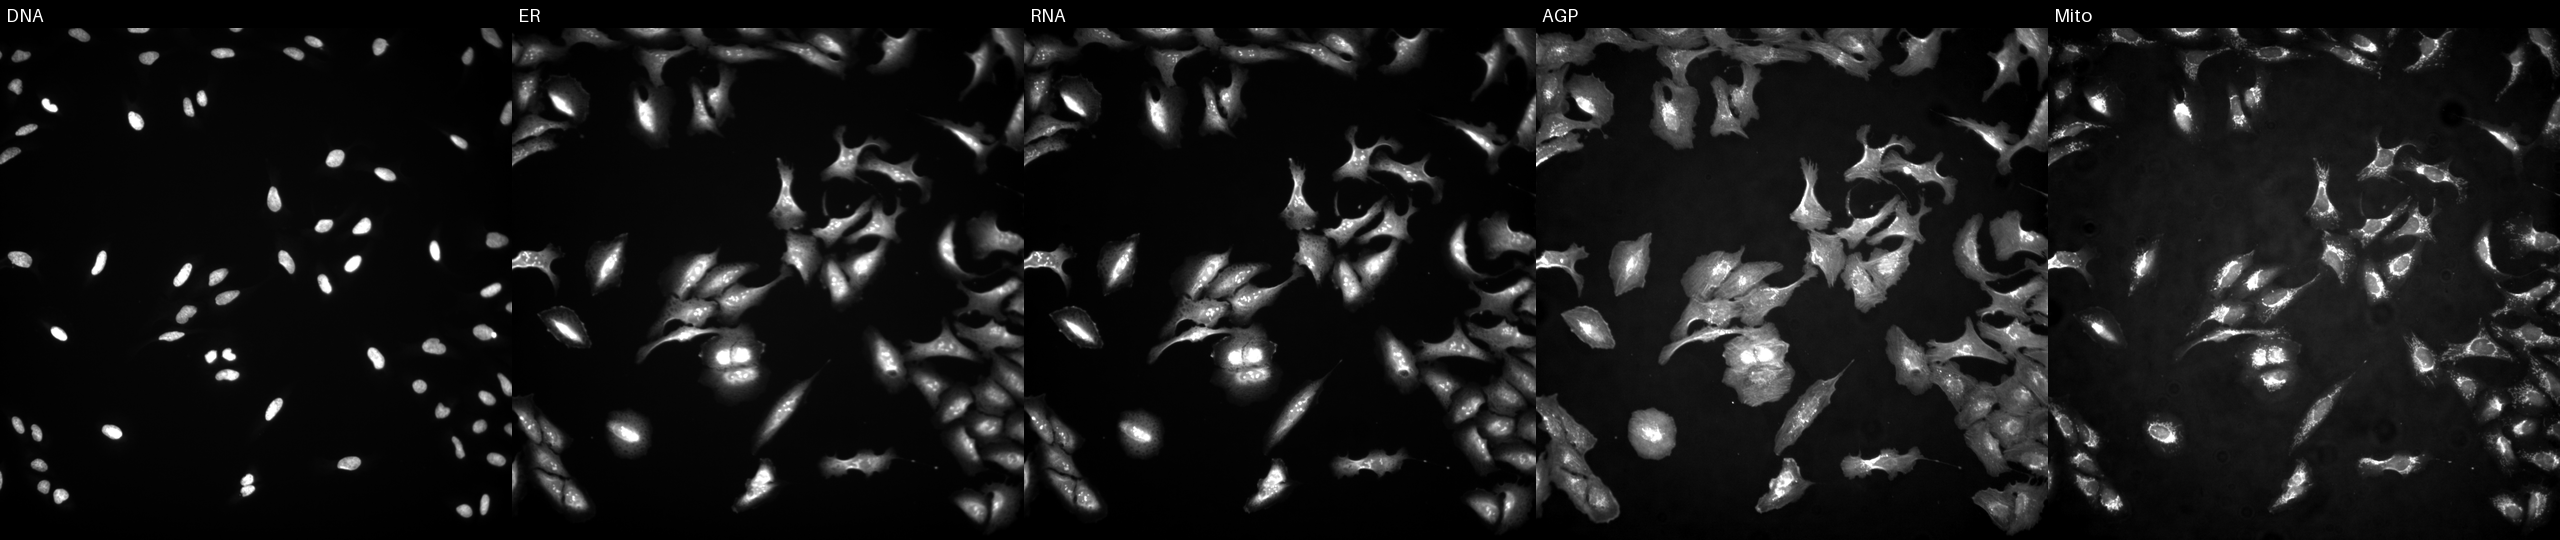
Channels (left→right): DNA (nuclei); ER (endoplasmic reticulum); RNA (nucleoli and cytoplasmic RNA); AGP (actin cytoskeleton, Golgi, and plasma membrane); Mito (mitochondria). U2OS osteosarcoma cells expressing HcRed (ORF negative control) (JUMP id JCP2022_915129). Cell Painting assay, JUMP-CP dataset.